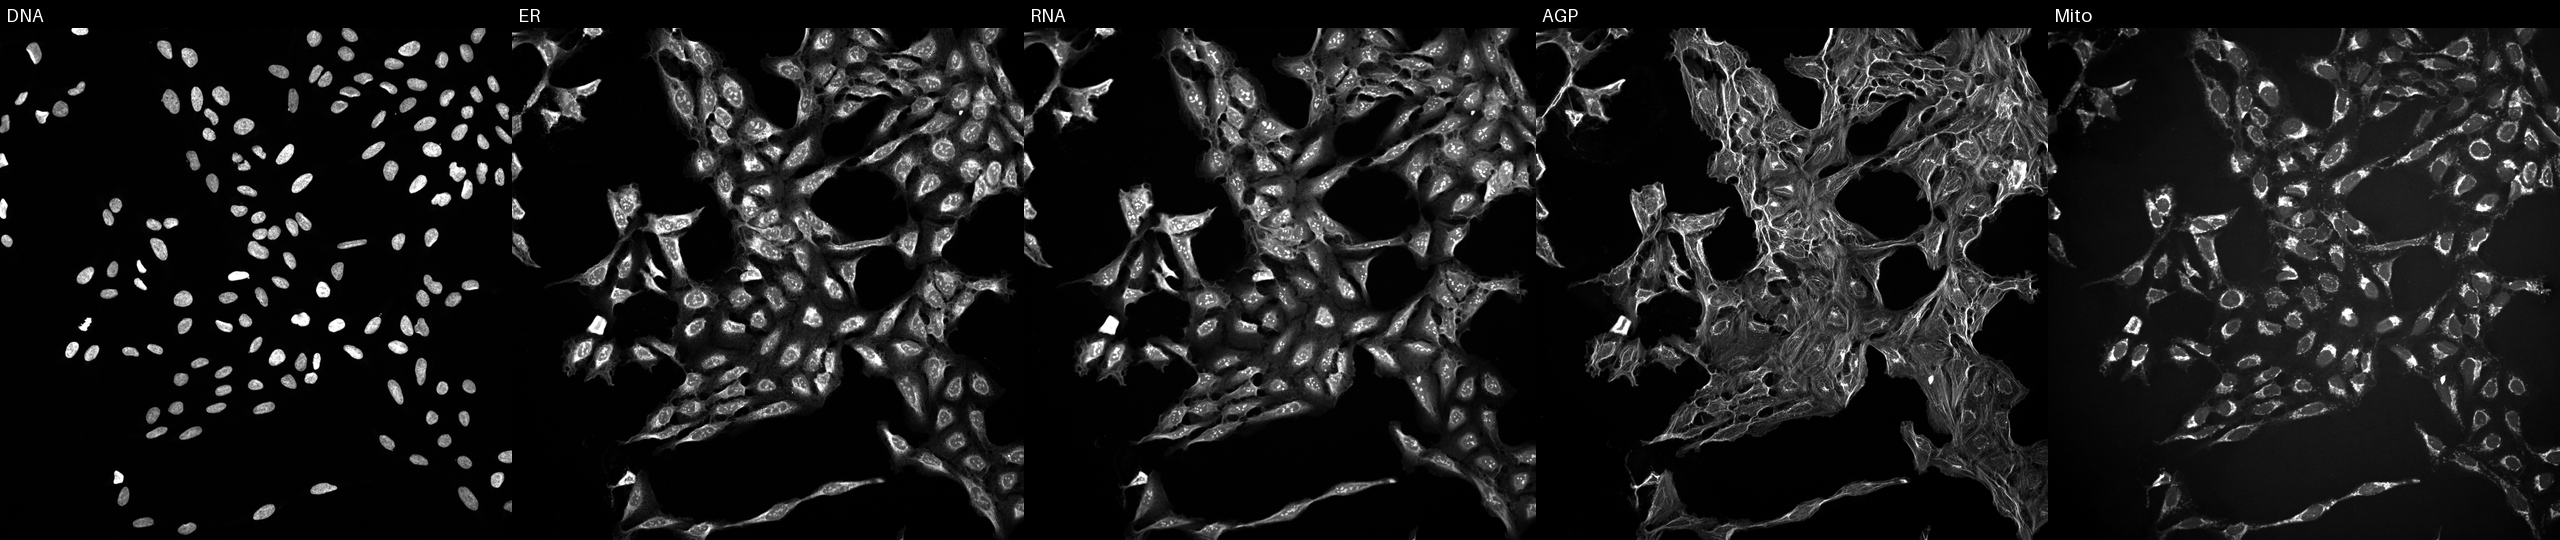
This image strip shows the five Cell Painting channels for a single field of U2OS cells perturbed with a small-molecule compound (InChIKey SBDNJUWAMKYJOX-UHFFFAOYSA-N). From left to right: Hoechst 33342, concanavalin A, SYTO 14, phalloidin and WGA, MitoTracker. Source 10, plate Dest210727-153003, well L02.